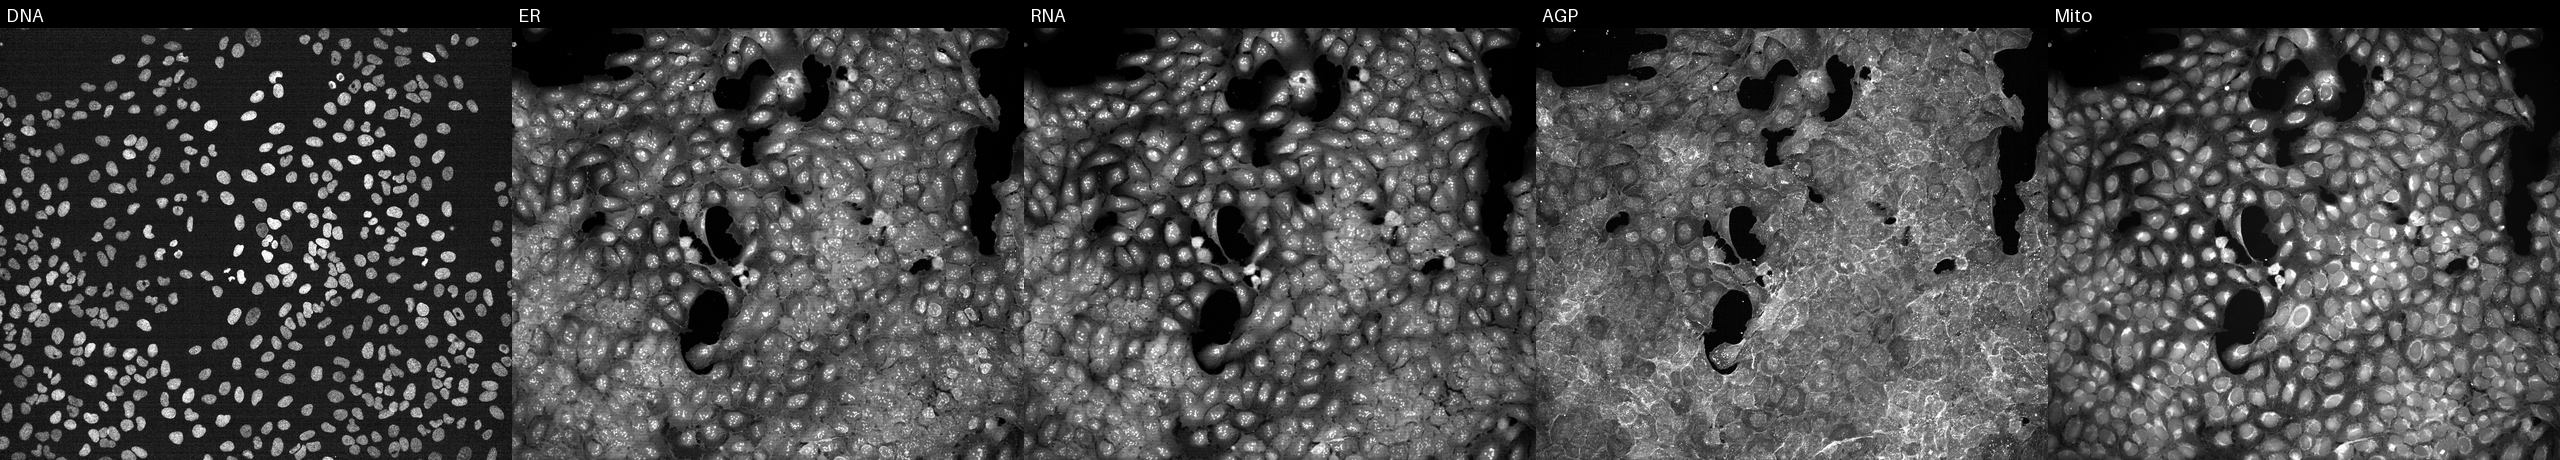
JUMP Cell Painting — TARGET2 plate. U2OS cells exposed to a small-molecule compound (InChIKey FMYGNANMYYHBSU-UHFFFAOYSA-N) [SMILES: Cc1cc(C(=O)Cn2cc(C#N)ccc2=O)c(C)n1Cc1ccccc1] (JUMP id JCP2022_021678). Panels show, left to right, DNA, ER, RNA, AGP, and Mito. Source 7, plate CP1-SC1-25, well B15.